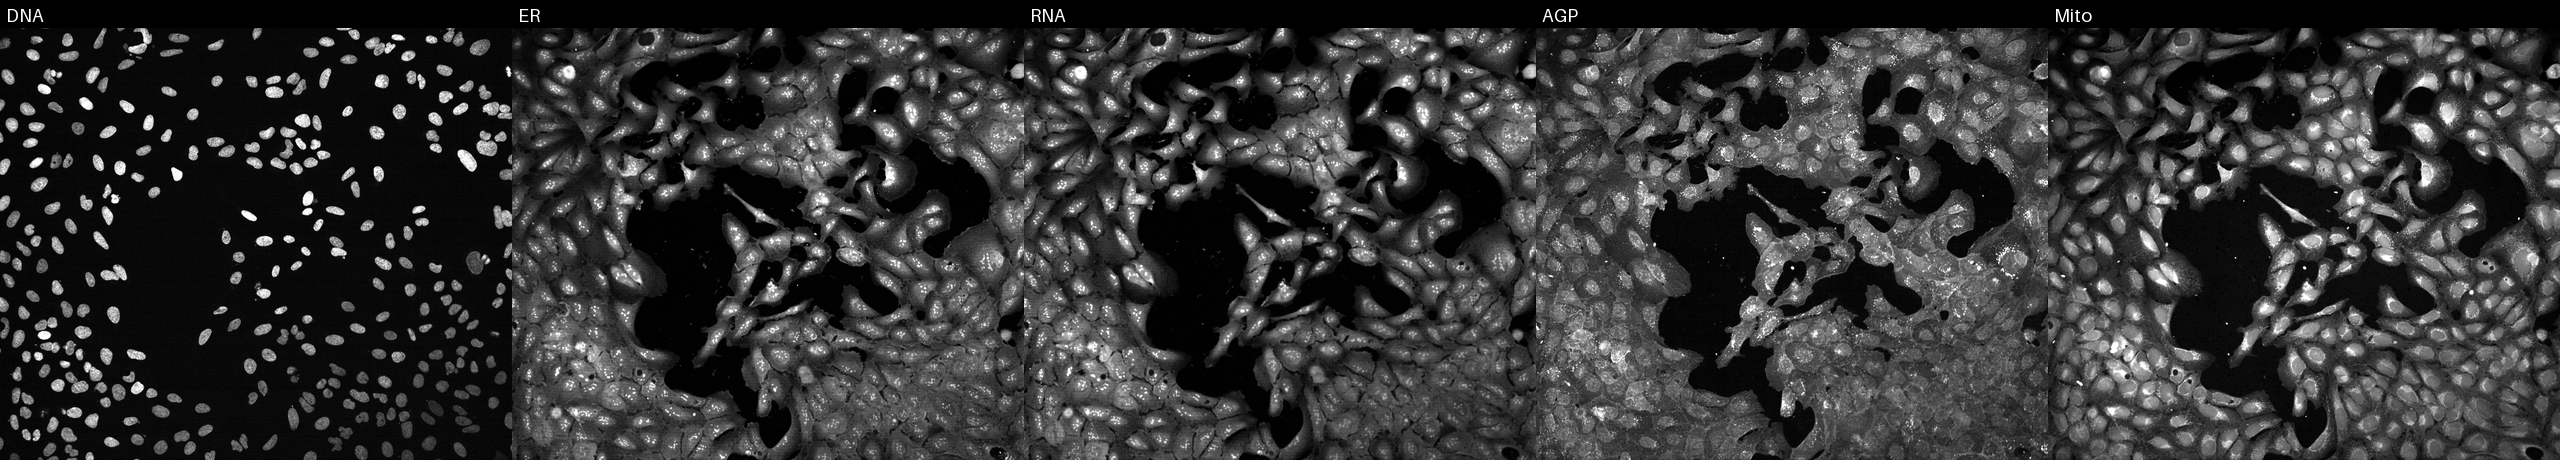
U2OS cells, Cell Painting assay, CRISPR-edited to disrupt ST8SIA5 (JUMP id JCP2022_806815). Channels (left→right): DNA (nuclei); ER (endoplasmic reticulum); RNA (nucleoli and cytoplasmic RNA); AGP (actin cytoskeleton, Golgi, and plasma membrane); Mito (mitochondria). Each panel is percentile-stretched 16-bit fluorescence.